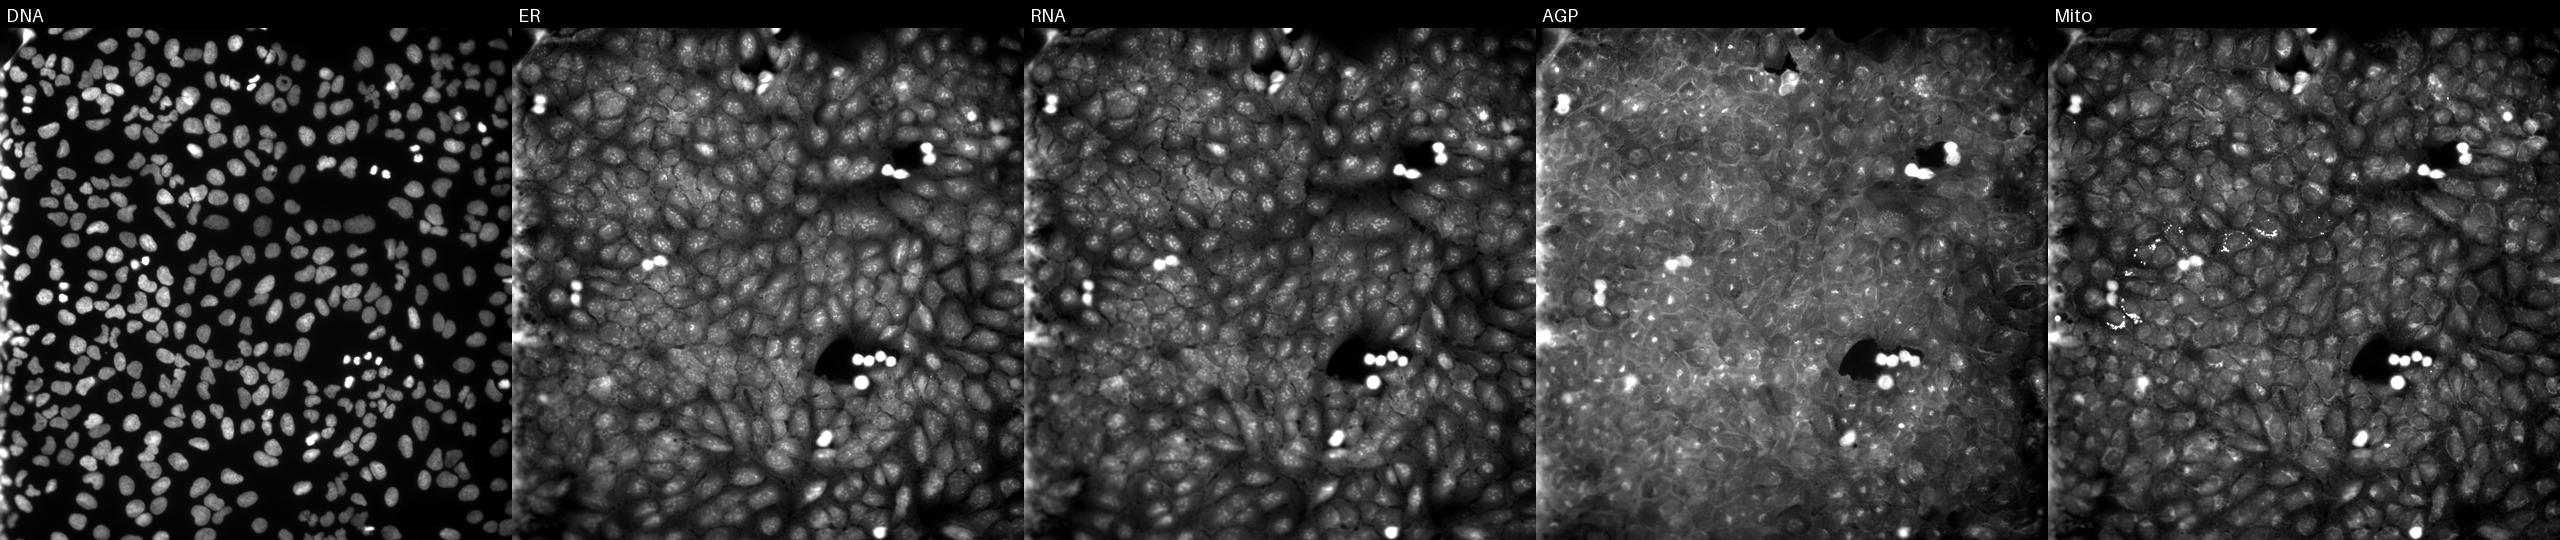
JUMP Cell Painting — COMPOUND plate. U2OS cells treated with a small-molecule compound (InChIKey PBEXVKFTCRVCMA-UHFFFAOYSA-N). Channels (left→right): DNA, ER, RNA, AGP, and Mito.